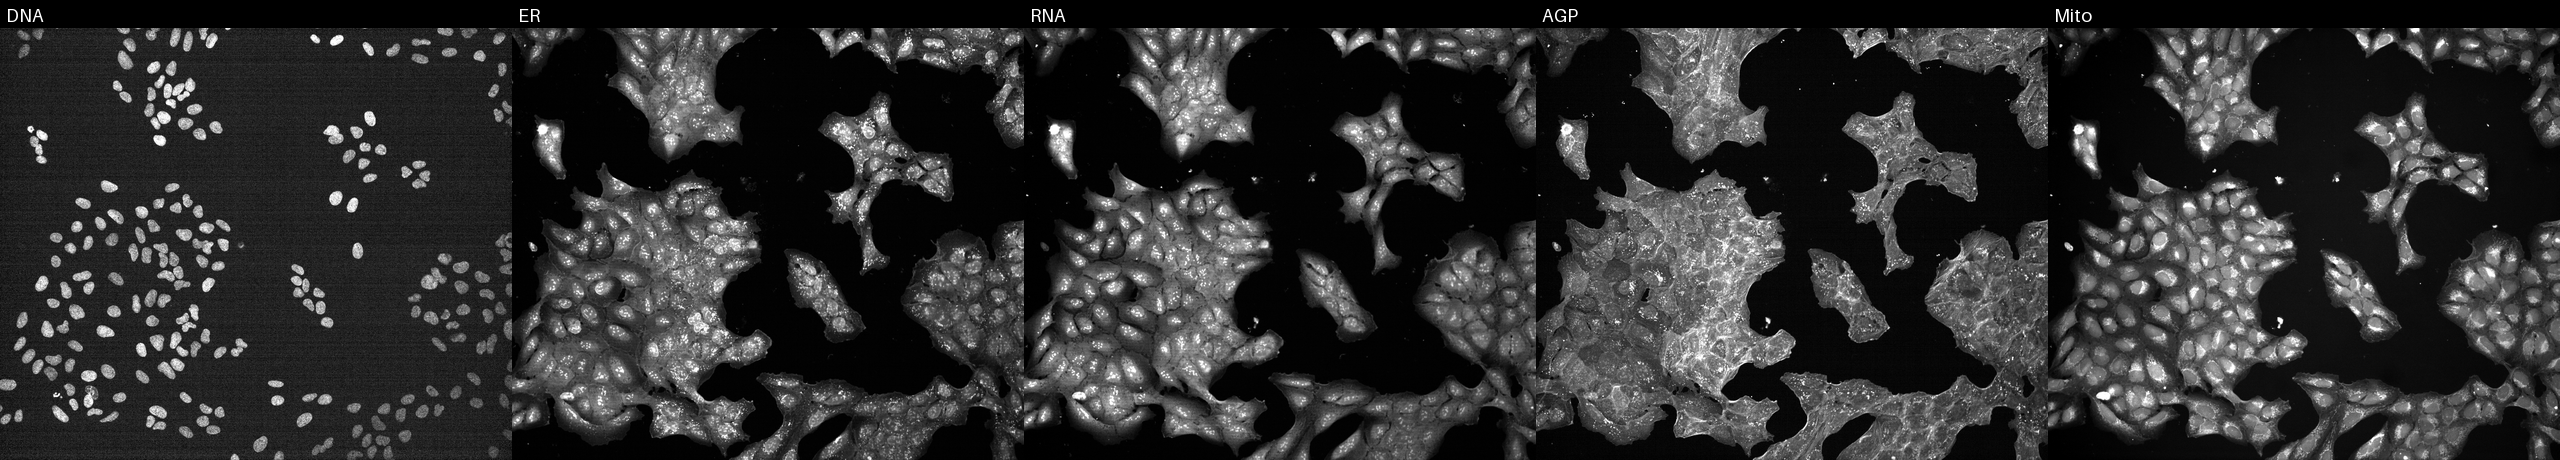
From left to right: DNA (nuclei); ER (endoplasmic reticulum); RNA (nucleoli and cytoplasmic RNA); AGP (actin cytoskeleton, Golgi, and plasma membrane); Mito (mitochondria). U2OS osteosarcoma cells perturbed with a small-molecule compound. Cell Painting assay, JUMP-CP dataset.